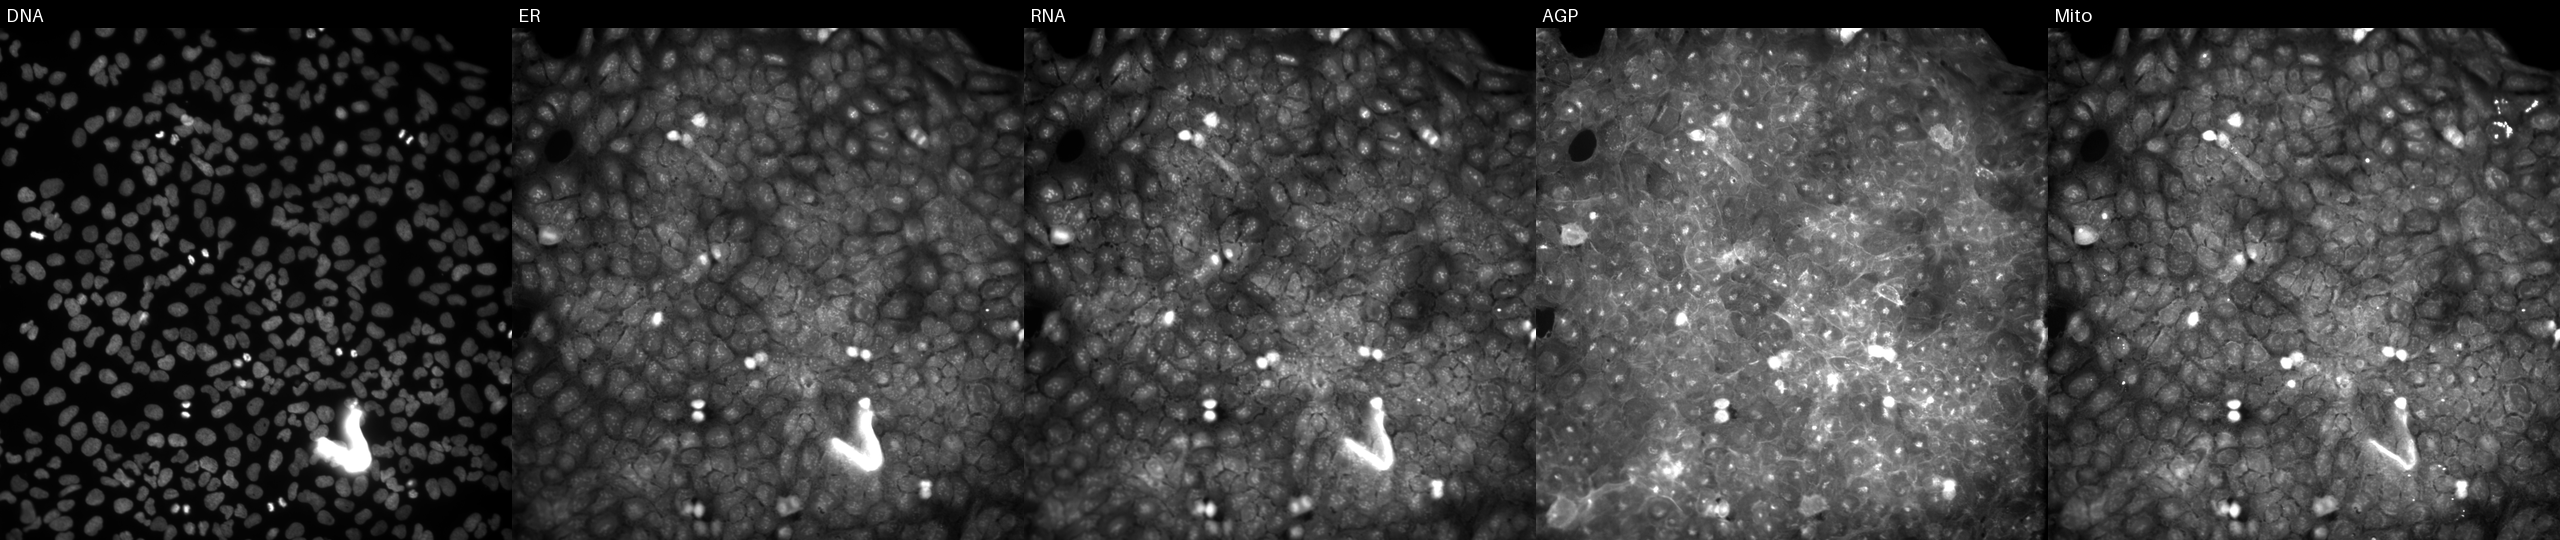
Five-channel Cell Painting image of U2OS cells exposed to a small-molecule compound (InChIKey CRKUHFHSQODMGK-UHFFFAOYSA-N) [SMILES: Cc1c(NC(=O)CCN2C(=O)c3ccccc3C2=O)c(=O)n(-c2ccccc2)n1C] (JUMP id JCP2022_012991). From left to right: Hoechst 33342, concanavalin A, SYTO 14, phalloidin and WGA, MitoTracker.